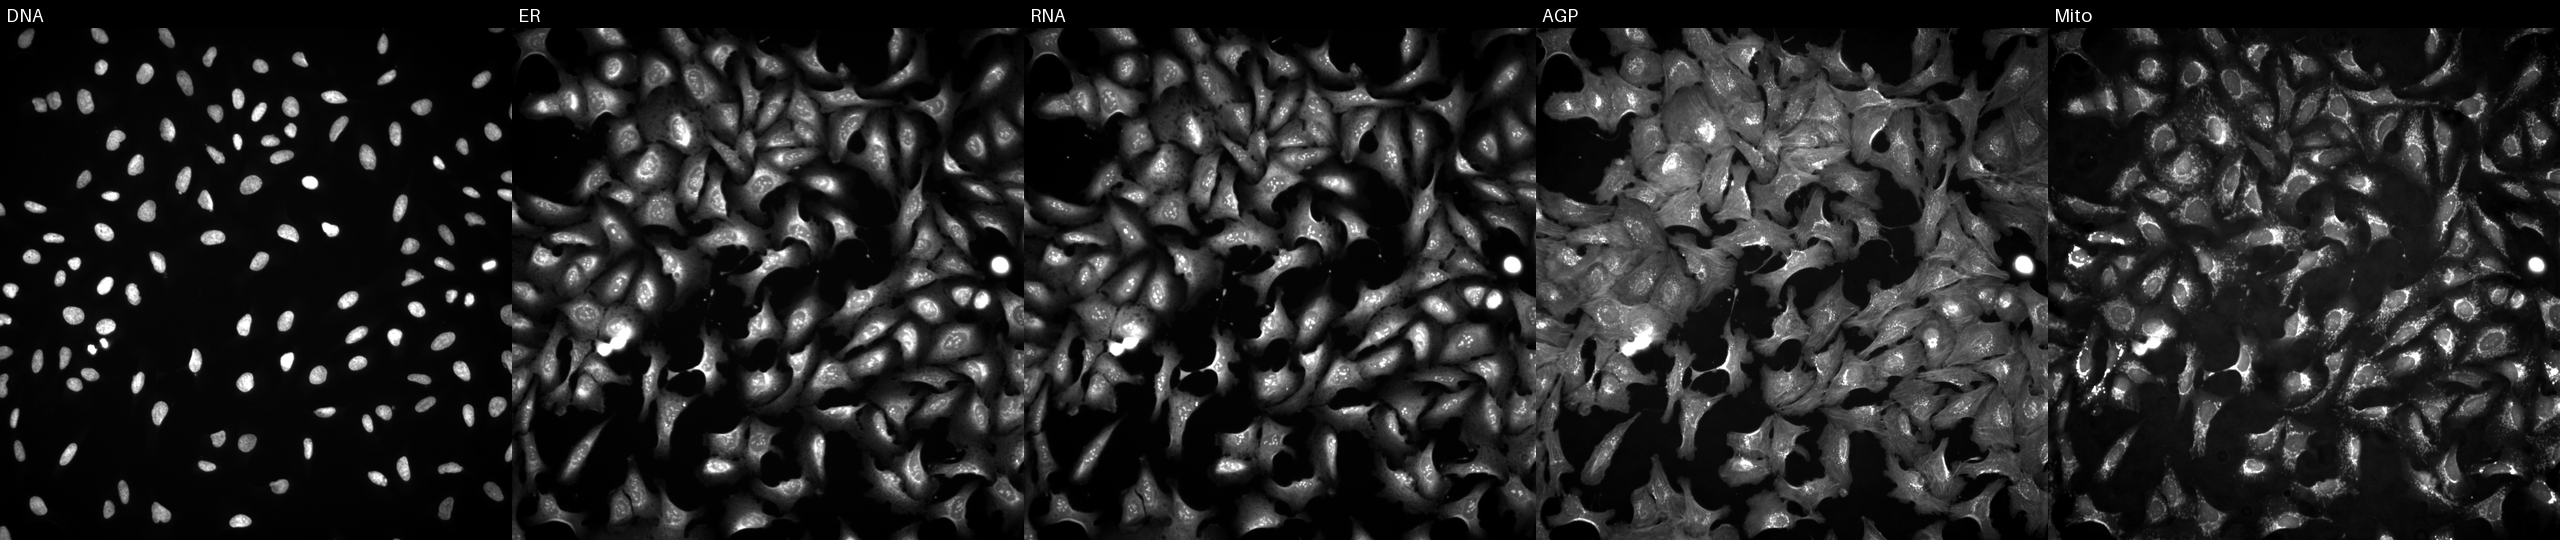
High-content fluorescence microscopy (Cell Painting). Cell line: U2OS. Perturbation: transduced with an ORF construct for MAPK8 (JUMP id JCP2022_913828). Panels show, left to right, DNA (nuclei); ER (endoplasmic reticulum); RNA (nucleoli and cytoplasmic RNA); AGP (actin cytoskeleton, Golgi, and plasma membrane); Mito (mitochondria). Source 4, plate BR00123945, well C24.